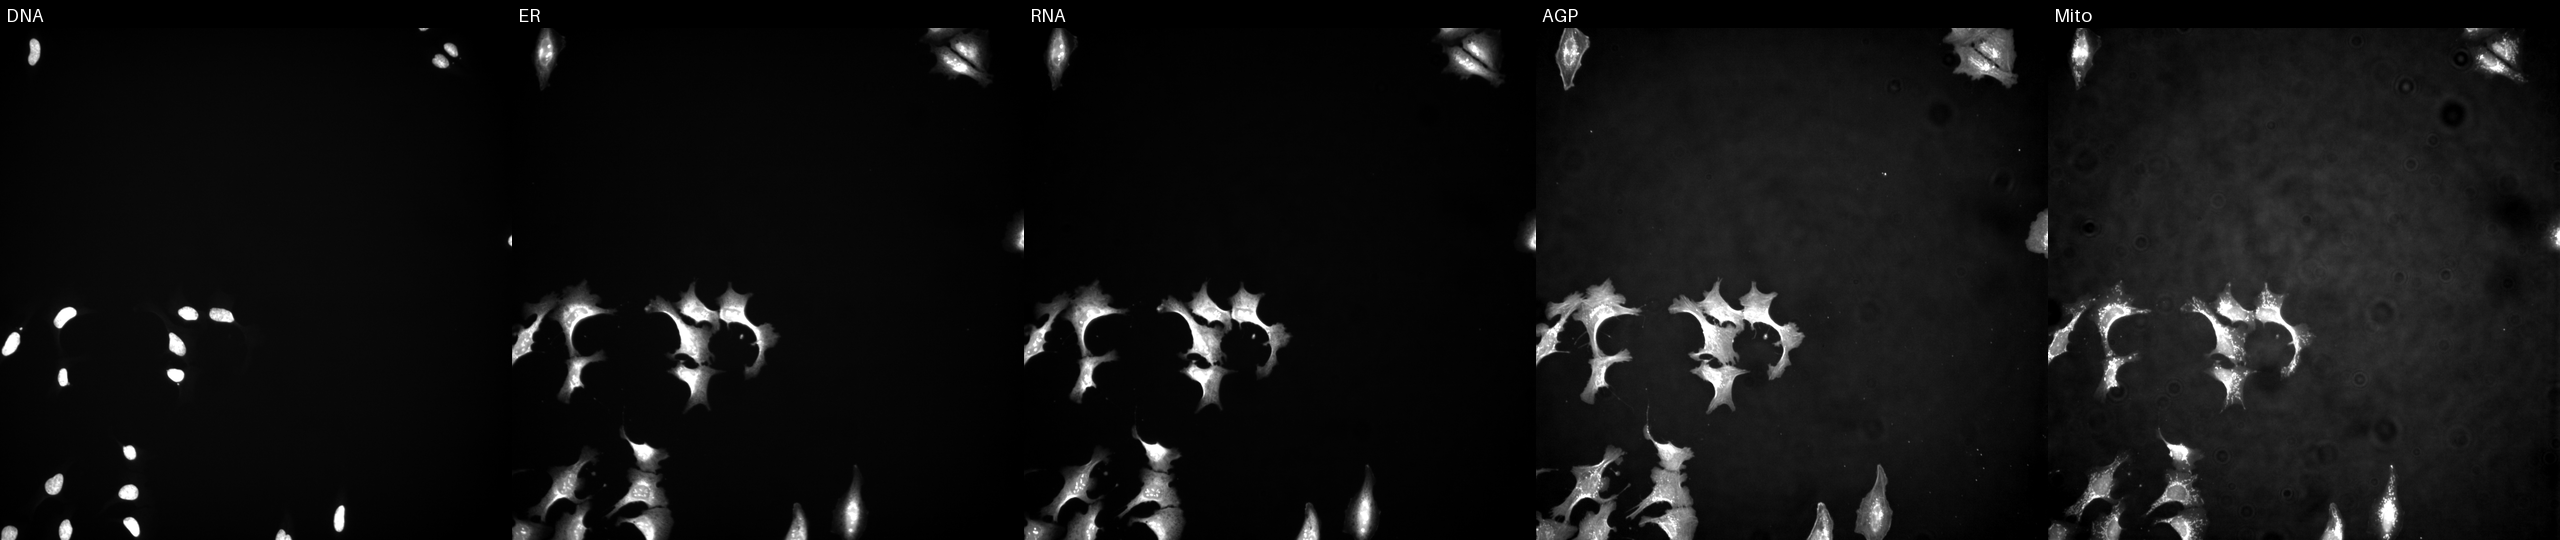
U2OS cells, Cell Painting assay, overexpressing PGK1 via ORF transduction. Channels (left→right): Hoechst 33342, concanavalin A, SYTO 14, phalloidin and WGA, MitoTracker. Each panel is percentile-stretched 16-bit fluorescence.